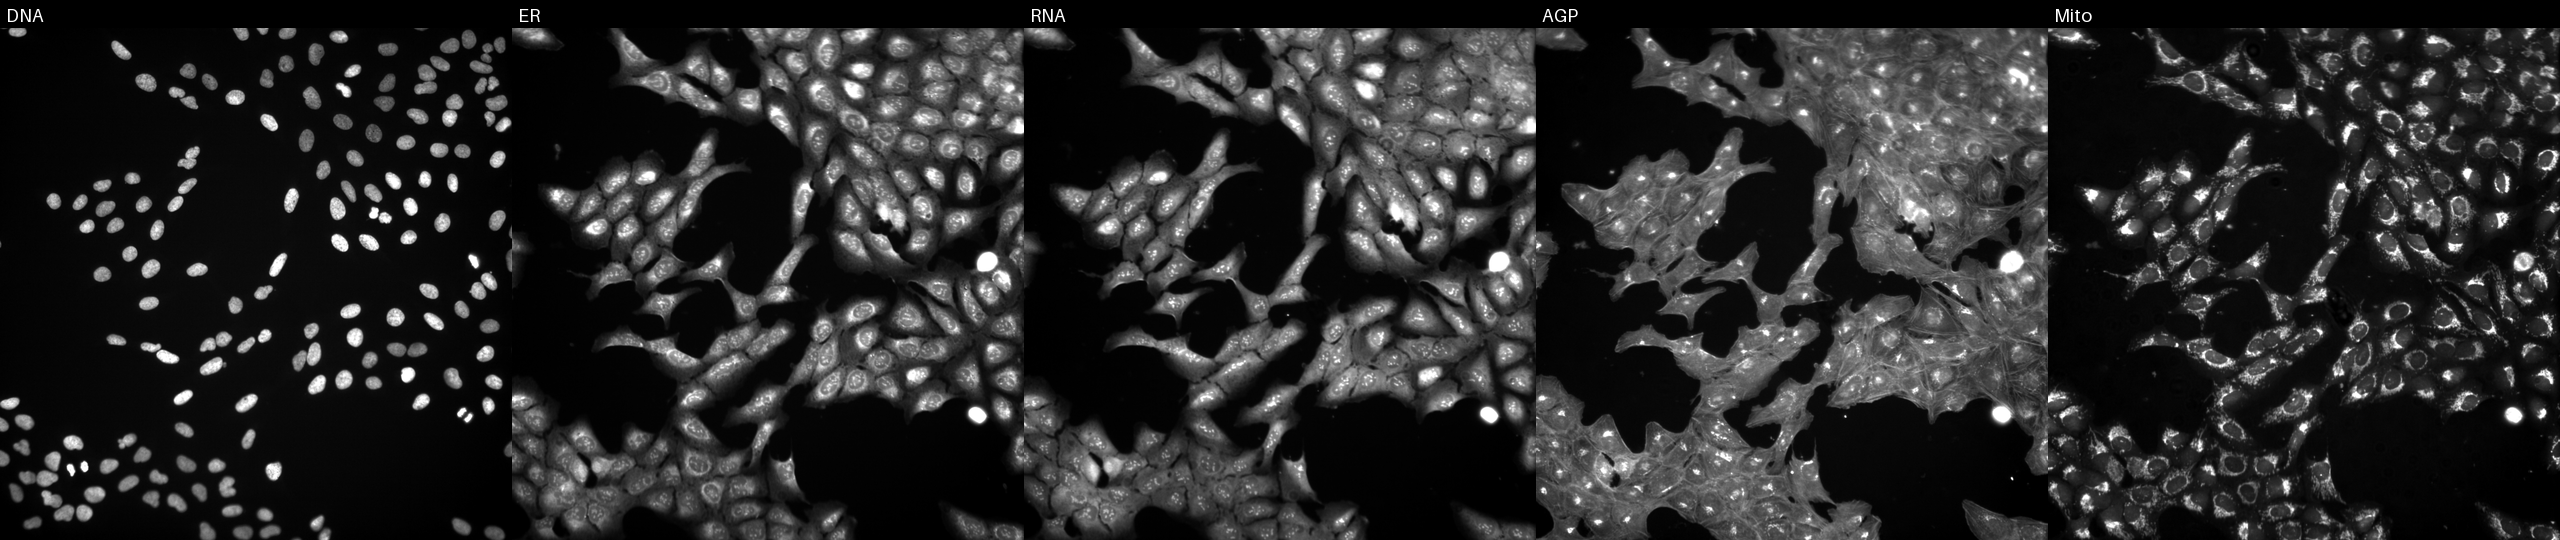
The five panels, left to right, show Hoechst 33342, concanavalin A, SYTO 14, phalloidin and WGA, MitoTracker. U2OS osteosarcoma cells perturbed with a small-molecule compound (InChIKey NKLWPMNXCZBKJG-UHFFFAOYSA-N). Cell Painting assay, JUMP-CP dataset.